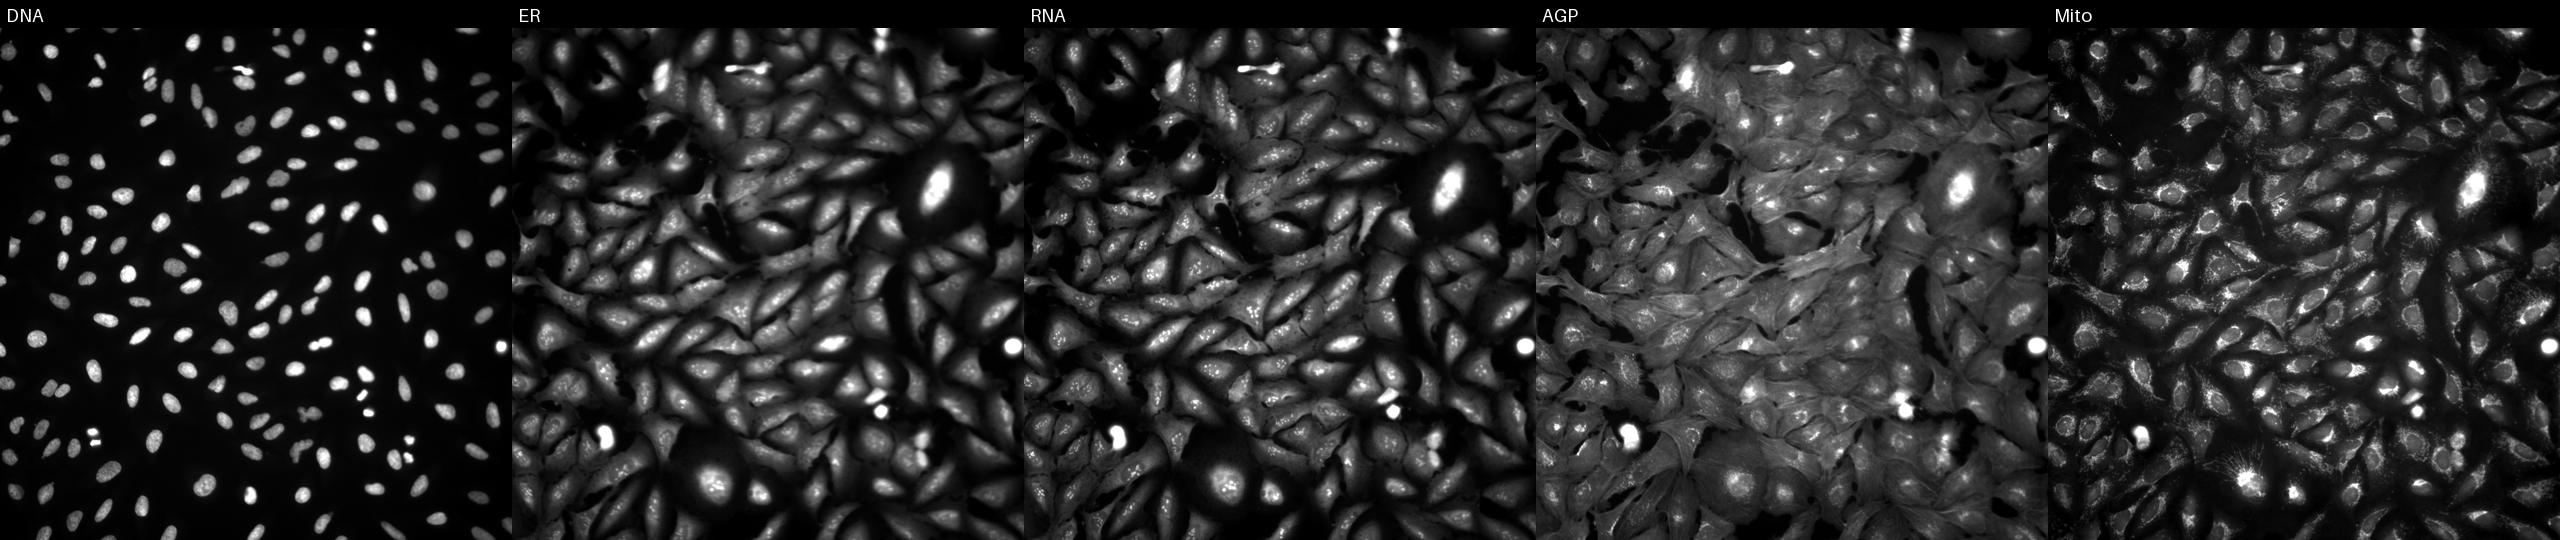
Channels (left→right): DNA (nuclei); ER (endoplasmic reticulum); RNA (nucleoli and cytoplasmic RNA); AGP (actin cytoskeleton, Golgi, and plasma membrane); Mito (mitochondria). U2OS osteosarcoma cells untreated (empty-well control). Cell Painting assay, JUMP-CP dataset.